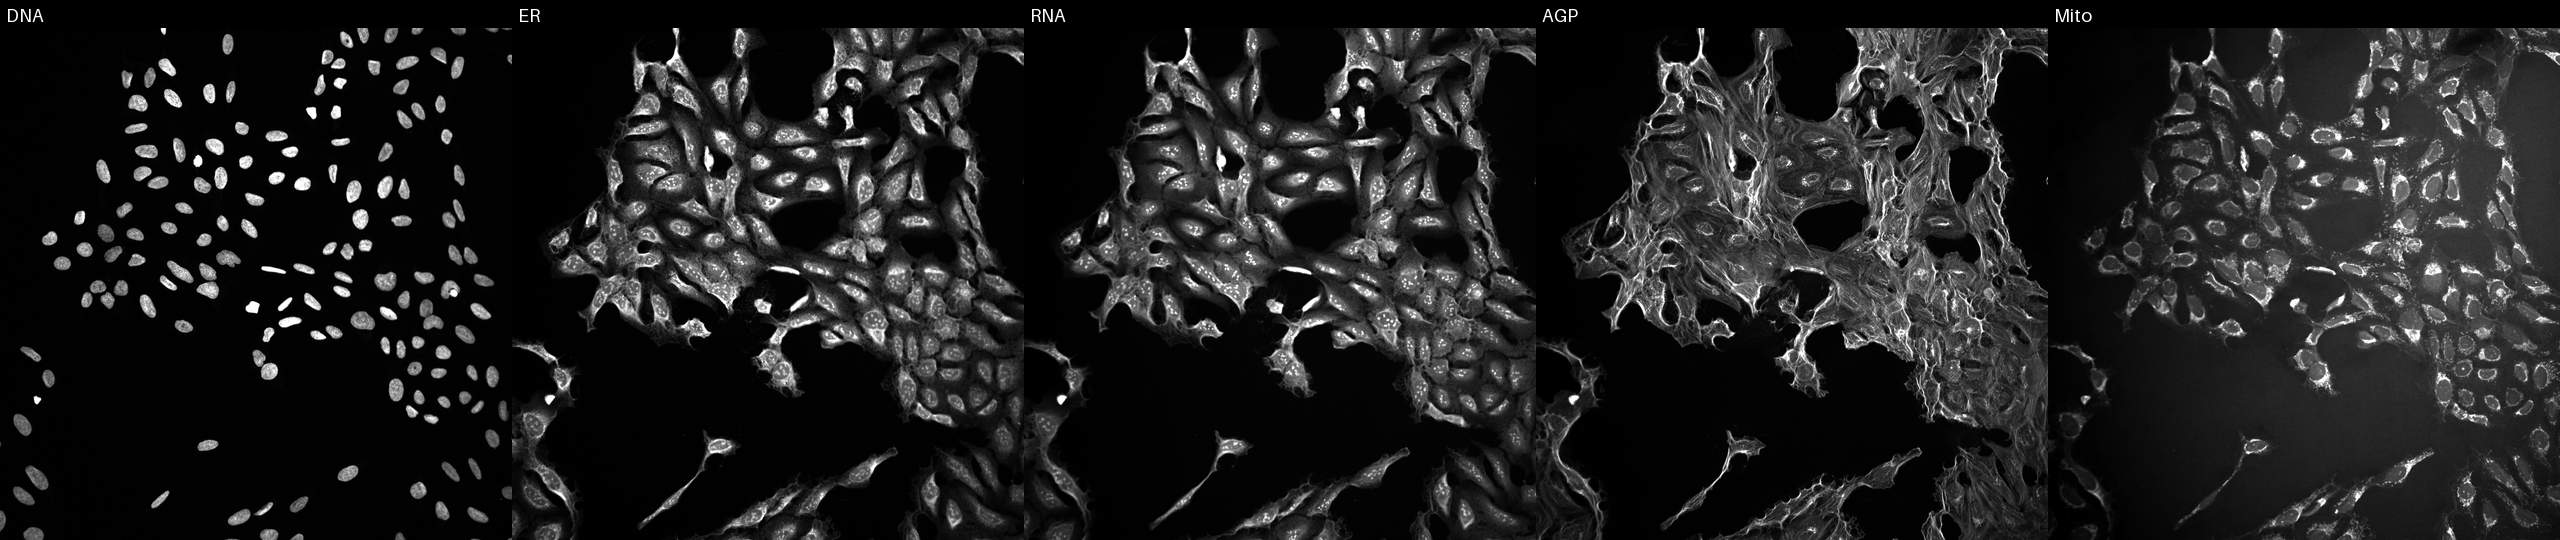
Five-channel Cell Painting image of U2OS cells treated with DMSO vehicle only (negative control). From left to right: Hoechst 33342, concanavalin A, SYTO 14, phalloidin and WGA, MitoTracker. Source 10, plate Dest210727-153003, well K24.